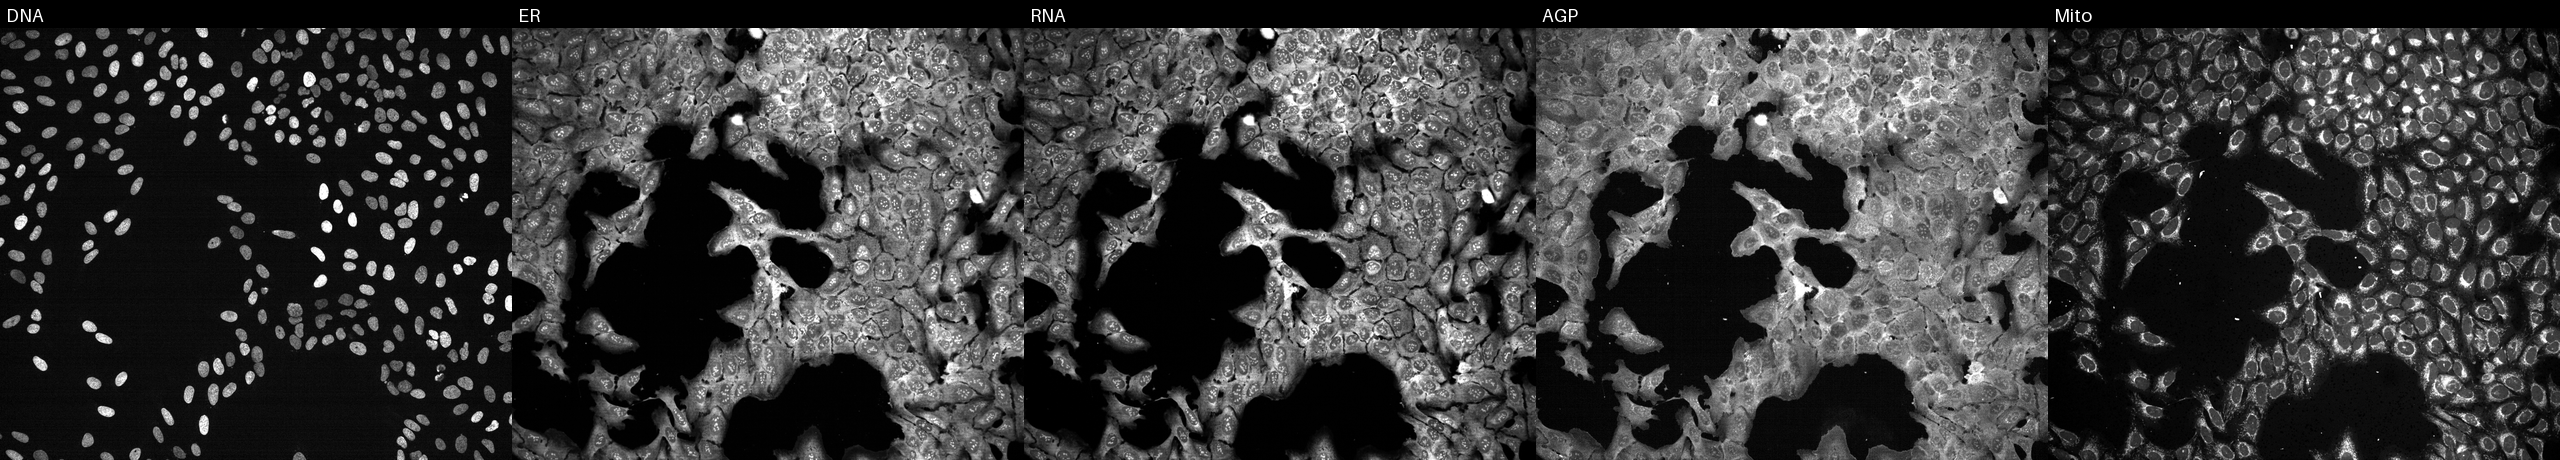
JUMP Cell Painting — CRISPR plate. U2OS cells CRISPR-edited to disrupt PDE6H (JUMP id JCP2022_805000). Channels (left→right): DNA (nuclei); ER (endoplasmic reticulum); RNA (nucleoli and cytoplasmic RNA); AGP (actin cytoskeleton, Golgi, and plasma membrane); Mito (mitochondria). Source 13, plate CP-CC9-R3-01, well F11.